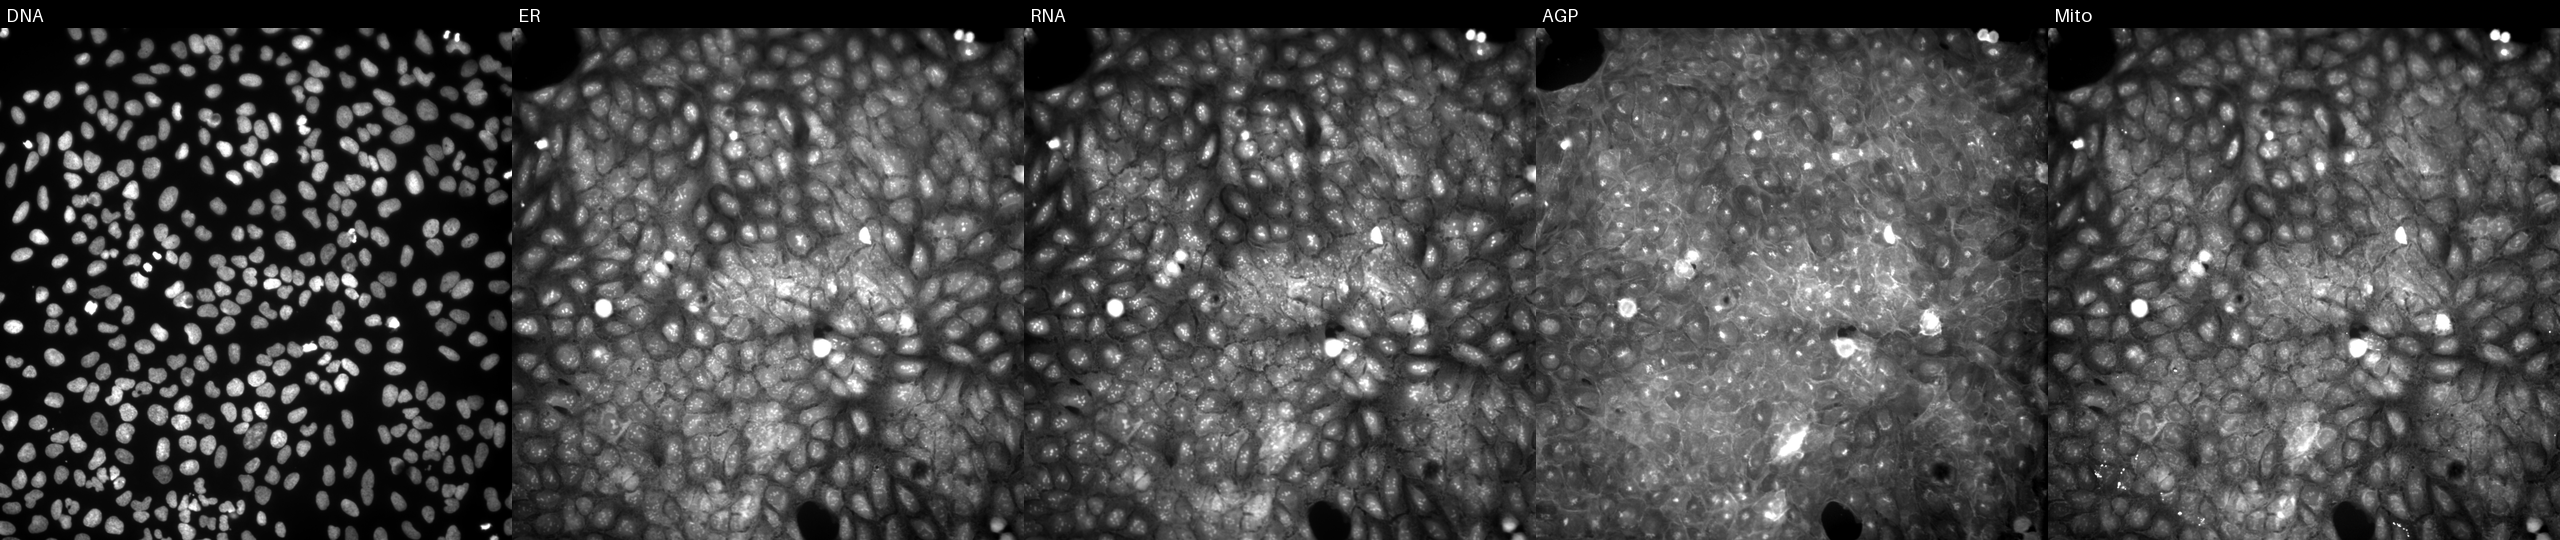
This image strip shows the five Cell Painting channels for a single field of U2OS cells exposed to a small-molecule compound [SMILES: CC(C)N1C(=O)SC(=Cc2ccccc2OCc2ccc(C(=O)O)cc2)C1=O] (JUMP id JCP2022_034499). From left to right: DNA, ER, RNA, AGP, and Mito.